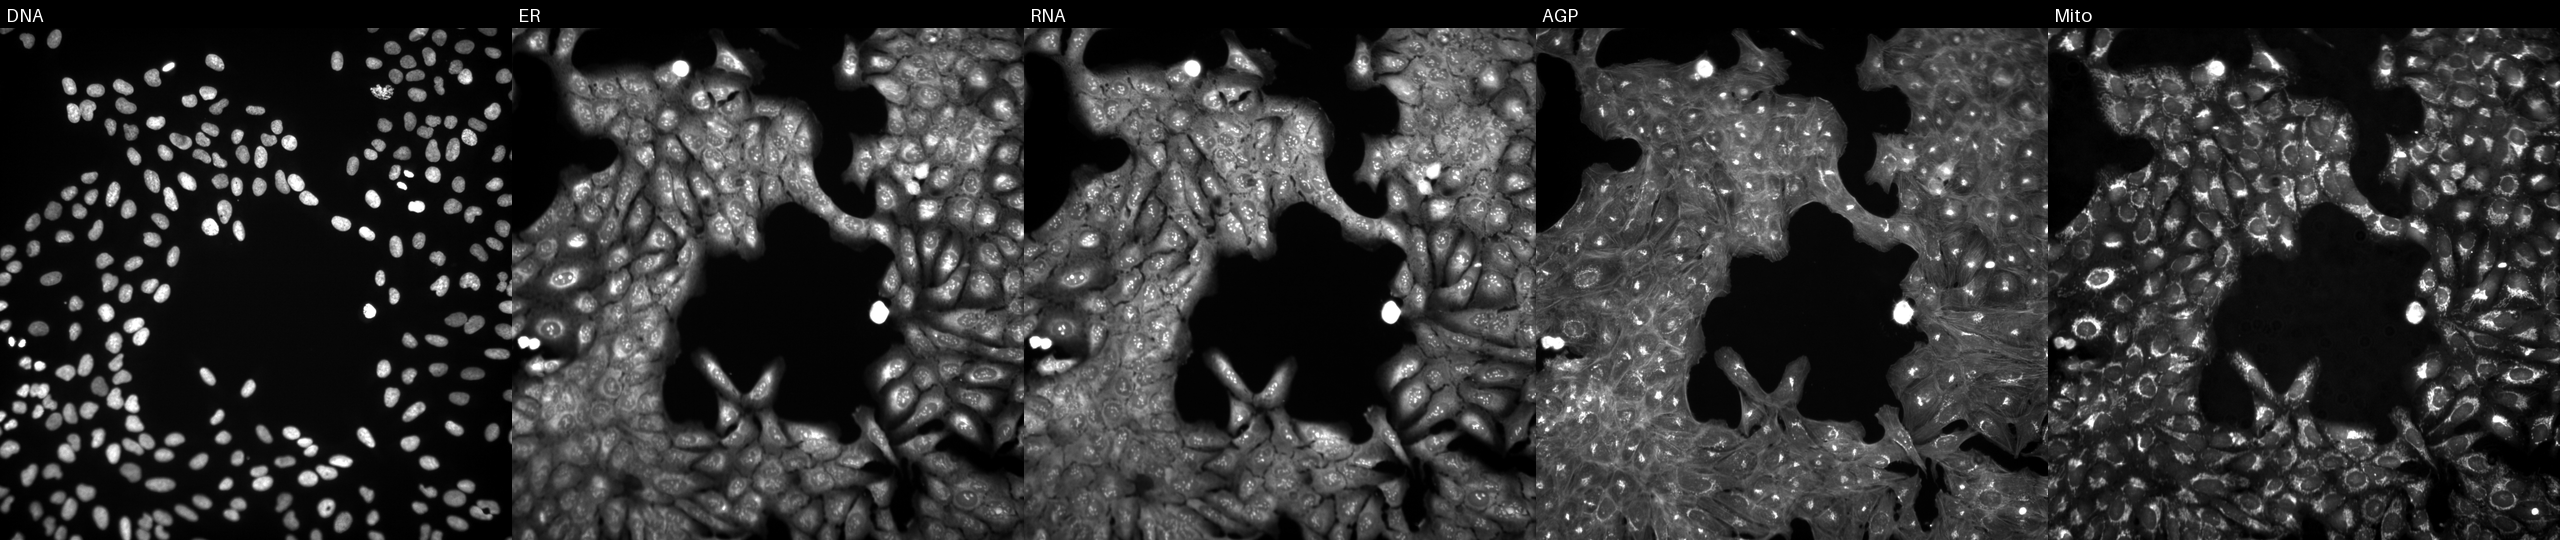
From left to right: DNA (nuclei); ER (endoplasmic reticulum); RNA (nucleoli and cytoplasmic RNA); AGP (actin cytoskeleton, Golgi, and plasma membrane); Mito (mitochondria). U2OS osteosarcoma cells perturbed with a small-molecule compound (InChIKey JZFPYUNJRRFVQU-UHFFFAOYSA-N). Cell Painting assay, JUMP-CP dataset. Source 3, plate JCPQC052, well P22.